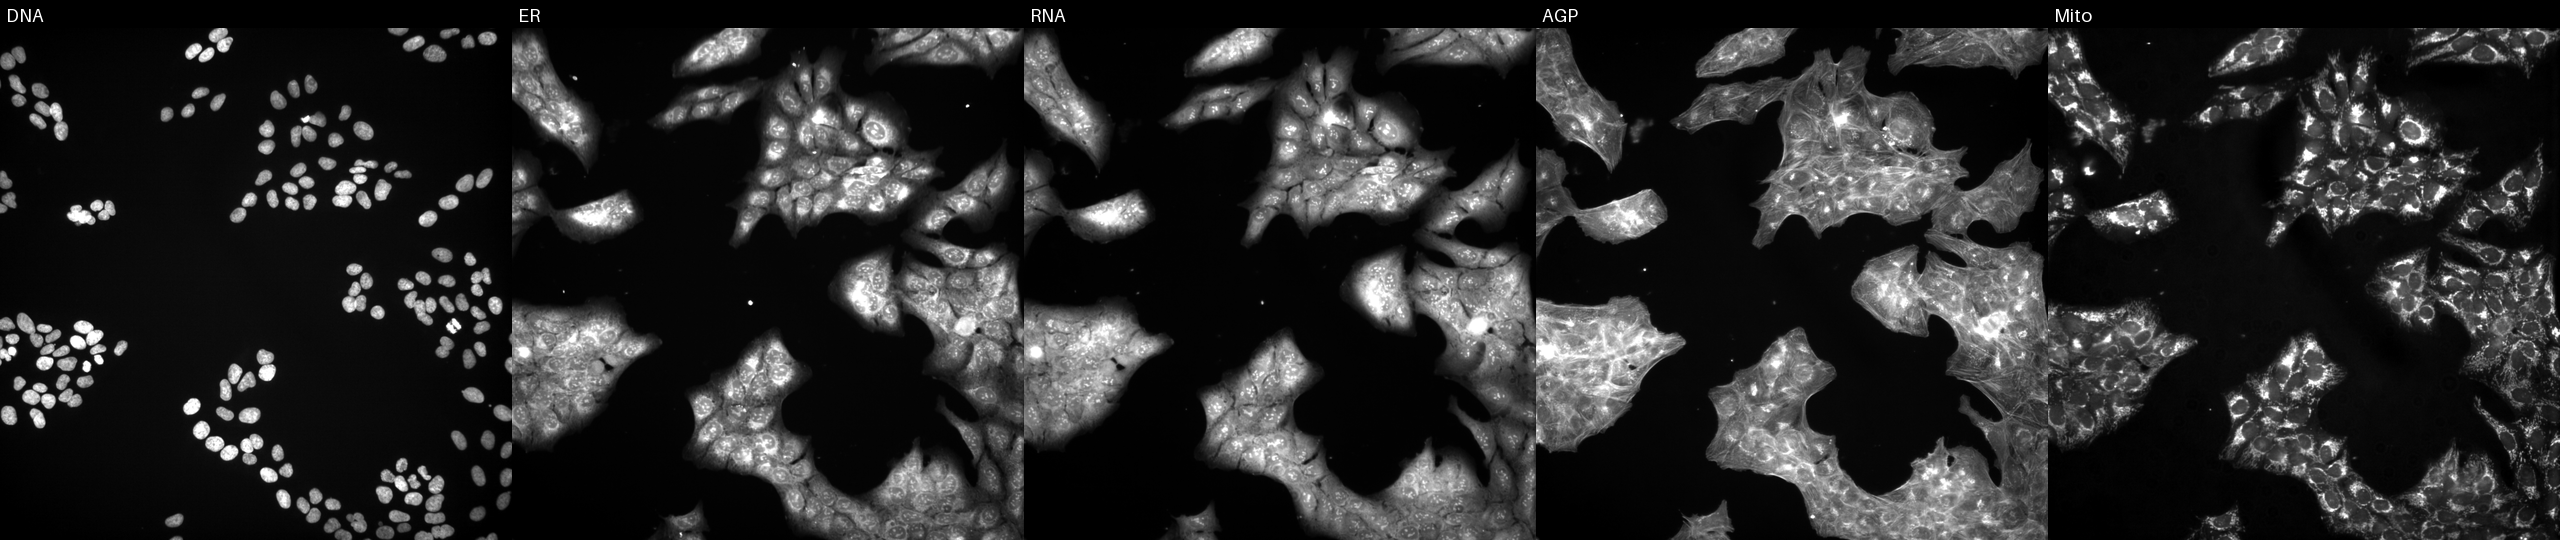
U2OS cells, Cell Painting assay, exposed to the positive-control compound LY2109761 (JUMP id JCP2022_035095). From left to right: DNA, ER, RNA, AGP, and Mito. Each panel is percentile-stretched 16-bit fluorescence.